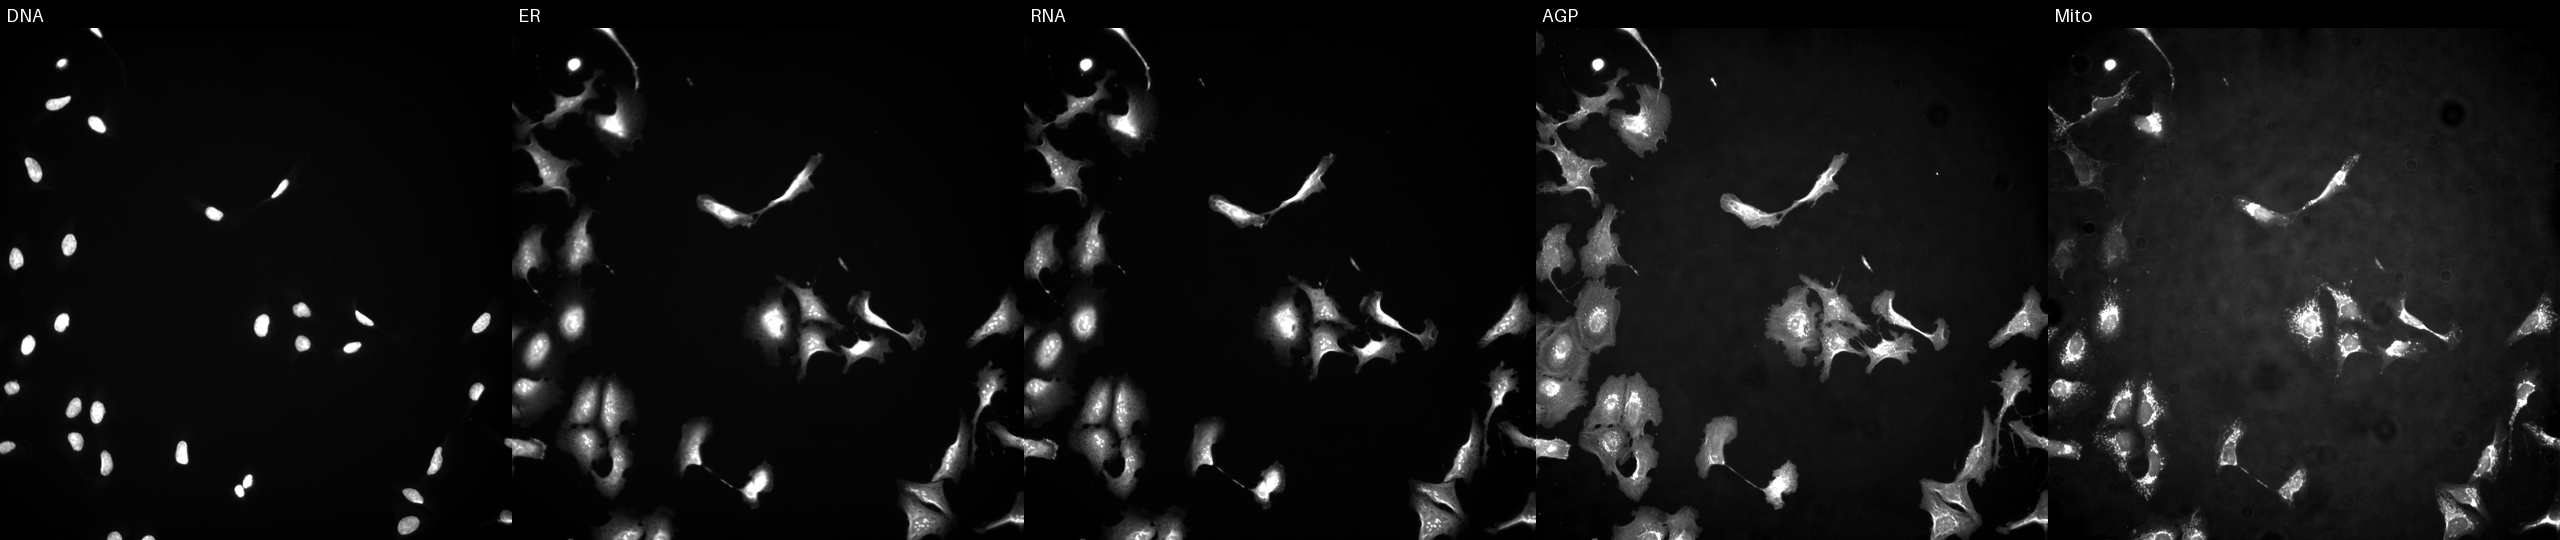
This image strip shows the five Cell Painting channels for a single field of U2OS cells with DMRT1 overexpressed (ORF) (JUMP id JCP2022_900420). From left to right: DNA (nuclei); ER (endoplasmic reticulum); RNA (nucleoli and cytoplasmic RNA); AGP (actin cytoskeleton, Golgi, and plasma membrane); Mito (mitochondria).